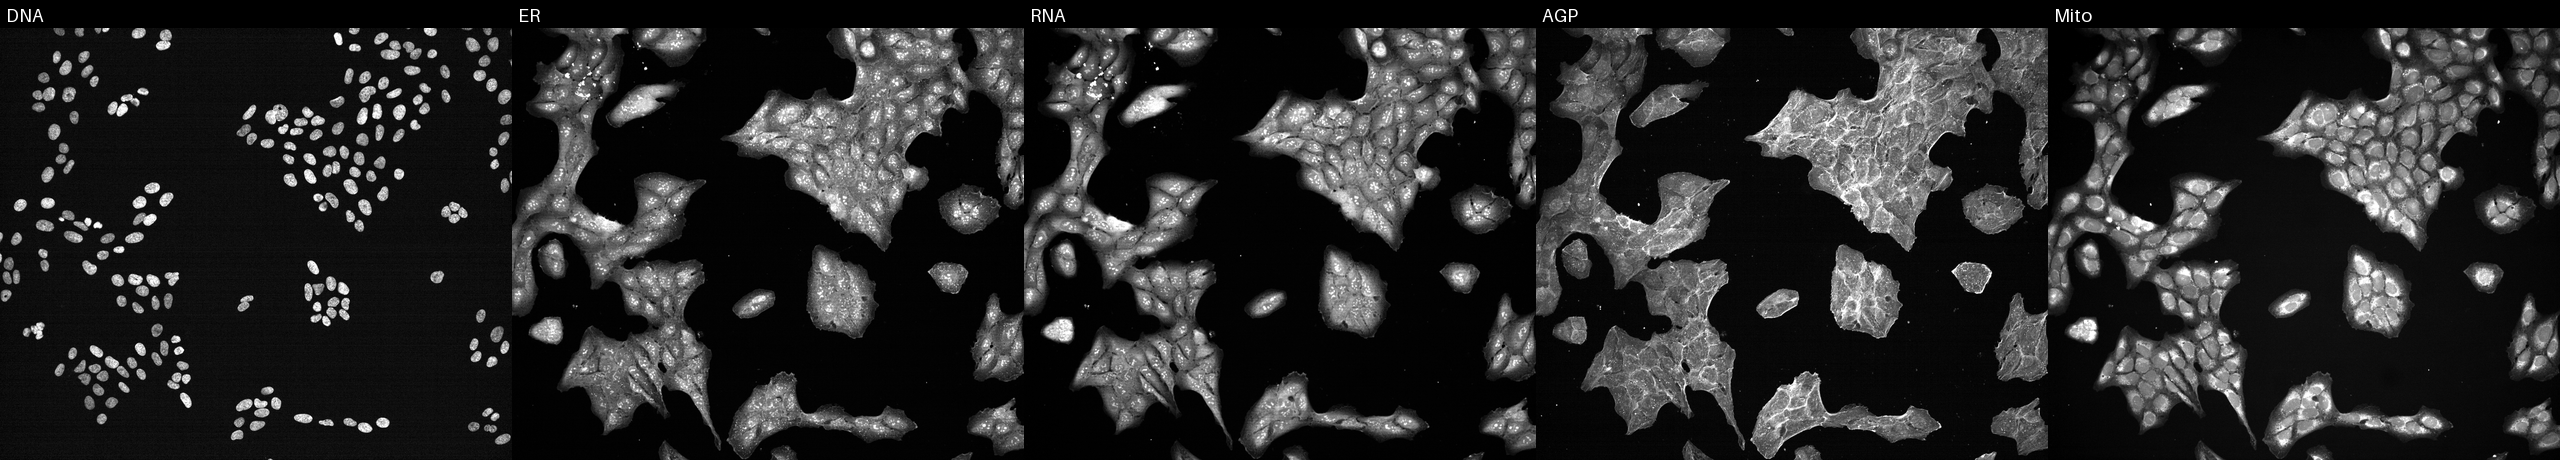
Five-channel Cell Painting image of U2OS cells perturbed with a small-molecule compound (InChIKey LNFZRMDSZJCZTG-UHFFFAOYSA-N). Panels show, left to right, Hoechst 33342, concanavalin A, SYTO 14, phalloidin and WGA, MitoTracker. Source 7, plate CP2-SC1-25, well P23.